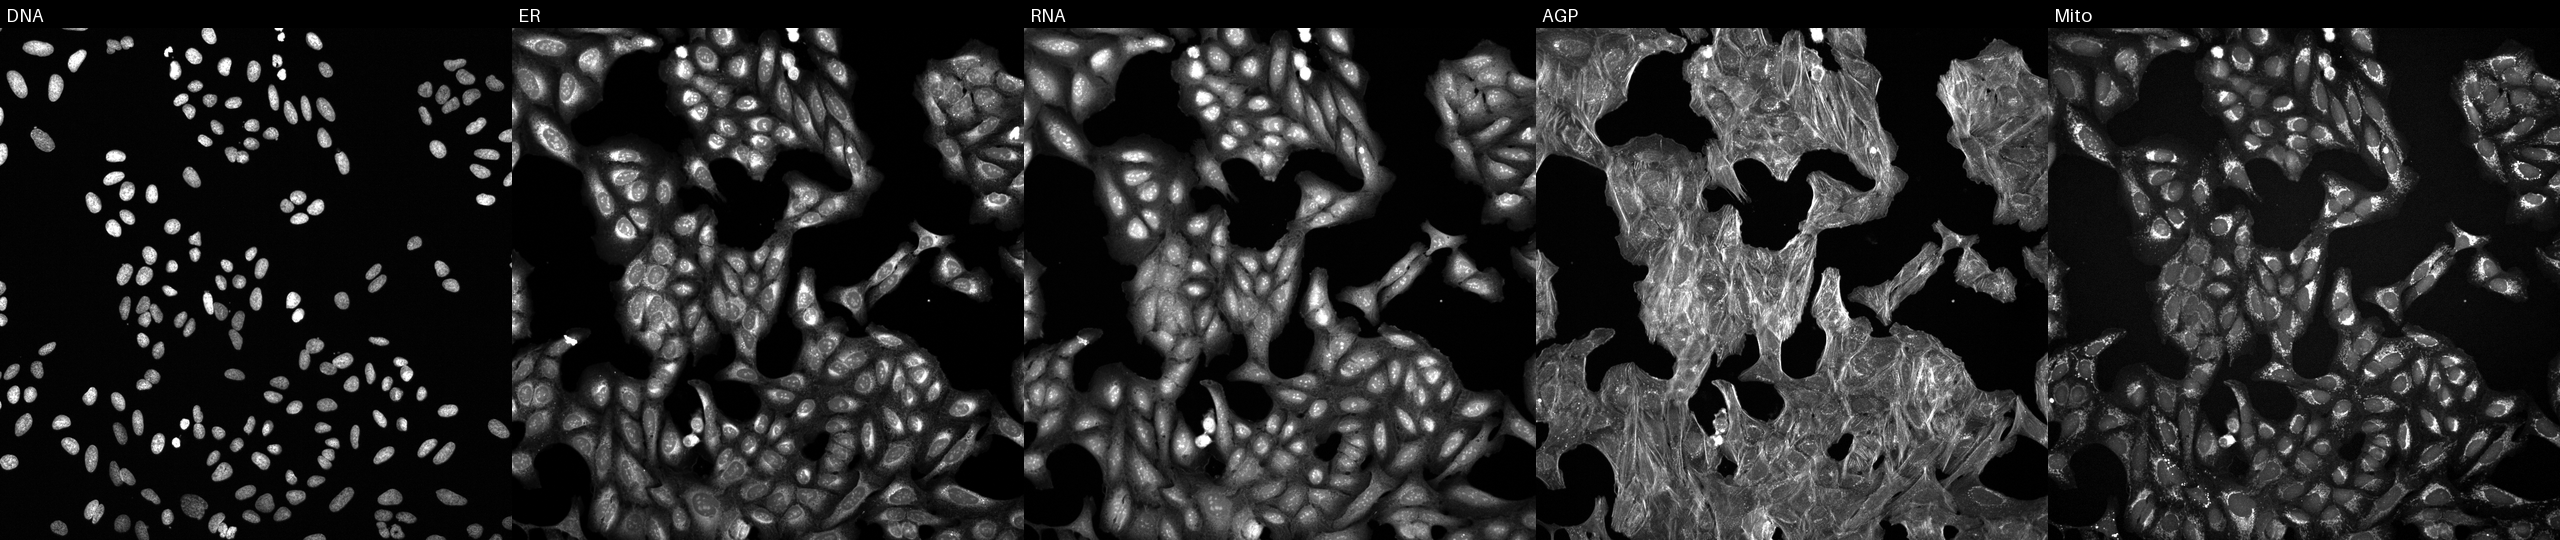
JUMP Cell Painting — TARGET2 plate. U2OS cells perturbed with a small-molecule compound (JUMP id JCP2022_016935). Panels show, left to right, Hoechst 33342, concanavalin A, SYTO 14, phalloidin and WGA, MitoTracker.